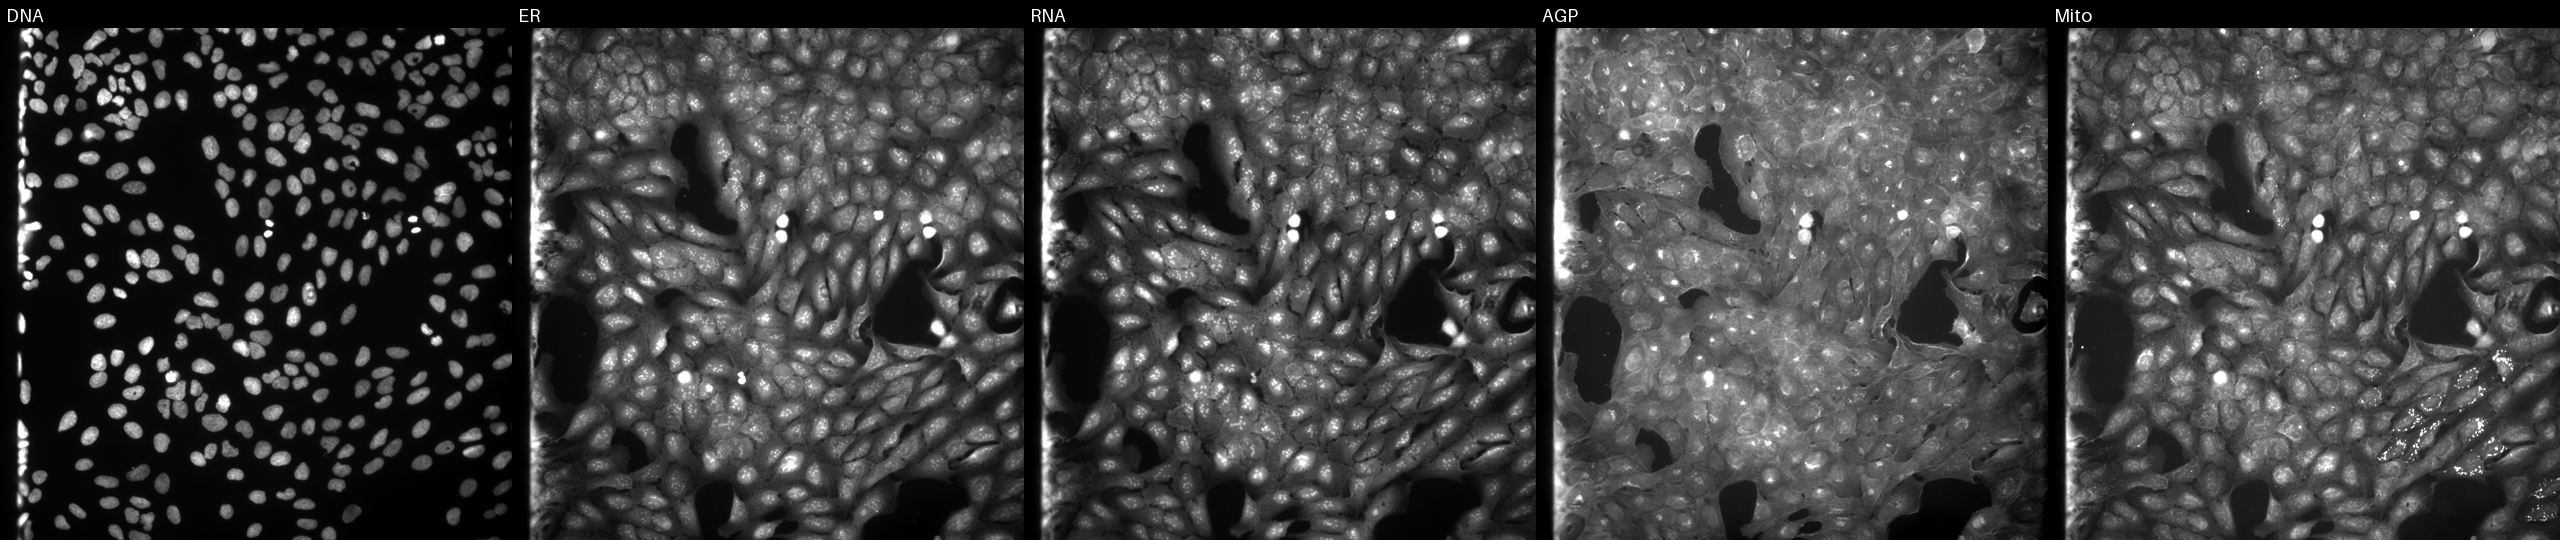
U2OS cells, Cell Painting assay, exposed to a small-molecule compound (InChIKey XQNVKVJVJOHLED-UHFFFAOYSA-N) (JUMP id JCP2022_105369). Panels show, left to right, DNA (nuclei); ER (endoplasmic reticulum); RNA (nucleoli and cytoplasmic RNA); AGP (actin cytoskeleton, Golgi, and plasma membrane); Mito (mitochondria). Each panel is percentile-stretched 16-bit fluorescence.